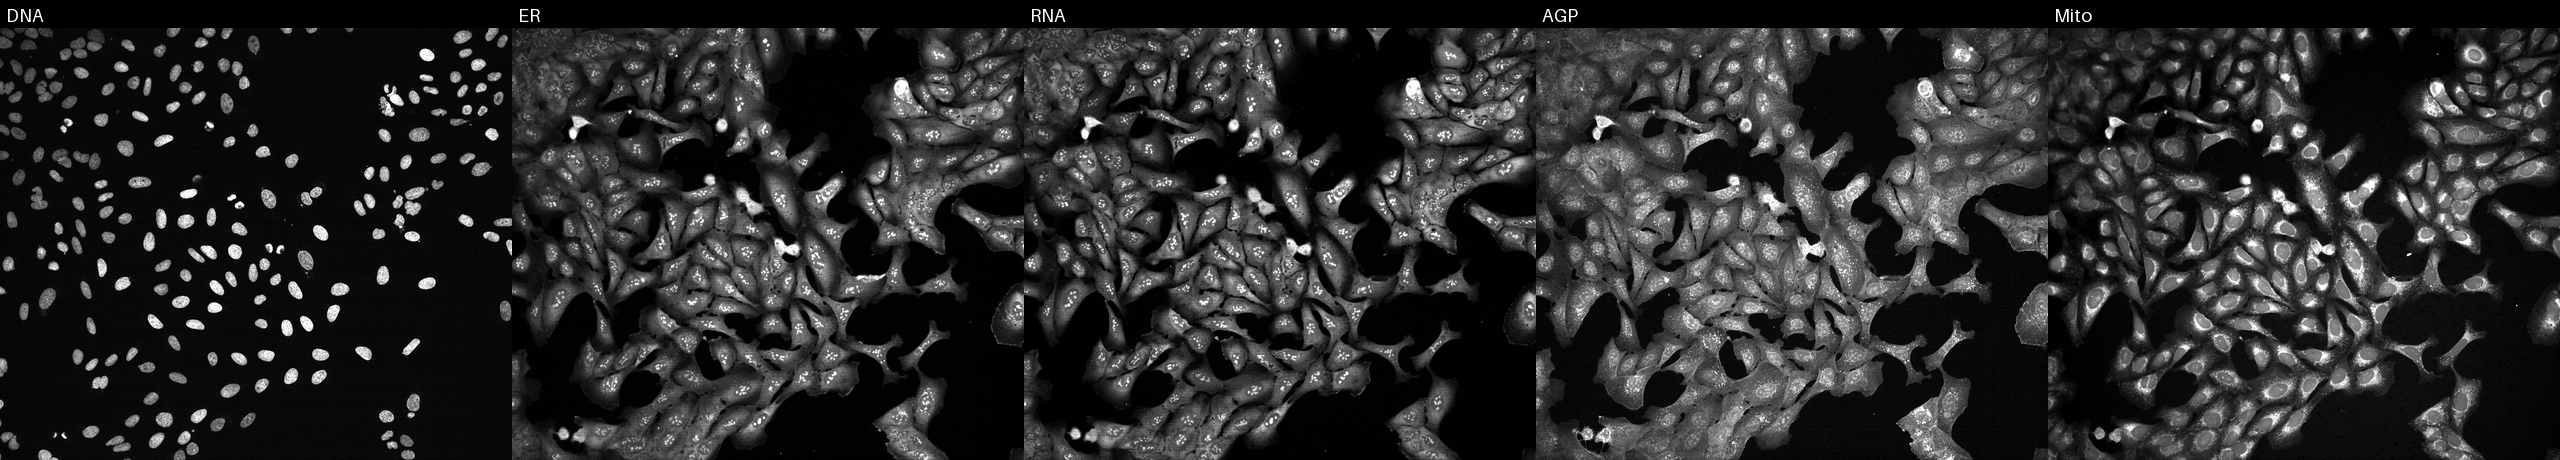
U2OS cells, Cell Painting assay, with NMT2 knocked out by CRISPR. Panels show, left to right, DNA (nuclei); ER (endoplasmic reticulum); RNA (nucleoli and cytoplasmic RNA); AGP (actin cytoskeleton, Golgi, and plasma membrane); Mito (mitochondria). Each panel is percentile-stretched 16-bit fluorescence. Source 13, plate CP-CC9-R5-01, well P15.